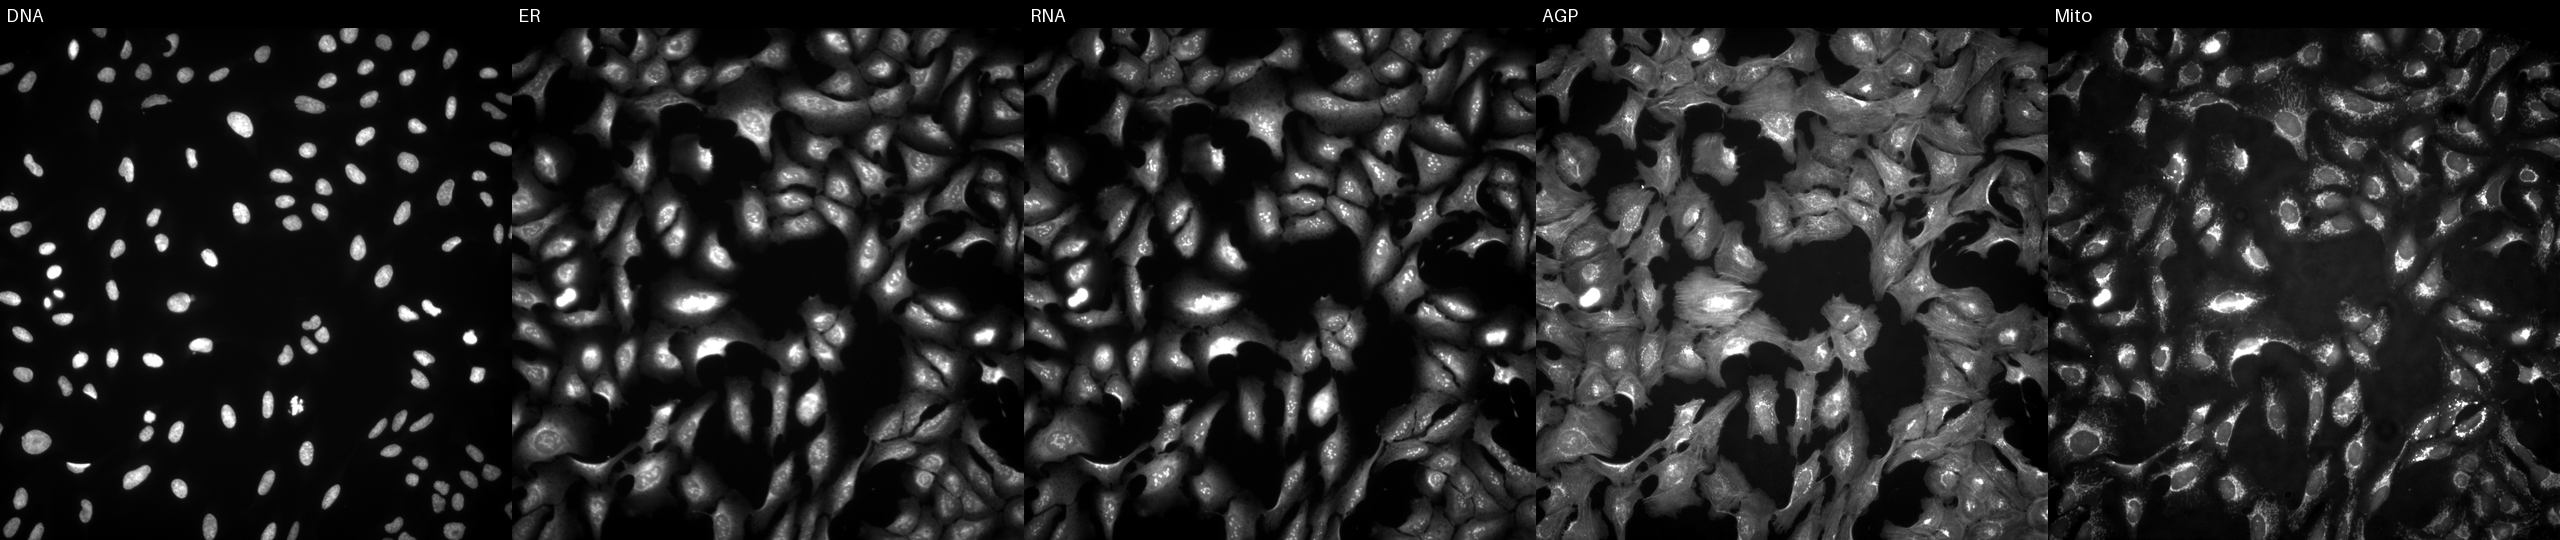
Channels (left→right): Hoechst 33342, concanavalin A, SYTO 14, phalloidin and WGA, MitoTracker. U2OS osteosarcoma cells overexpressing NECTIN3 via ORF transduction (JUMP id JCP2022_913156). Cell Painting assay, JUMP-CP dataset.